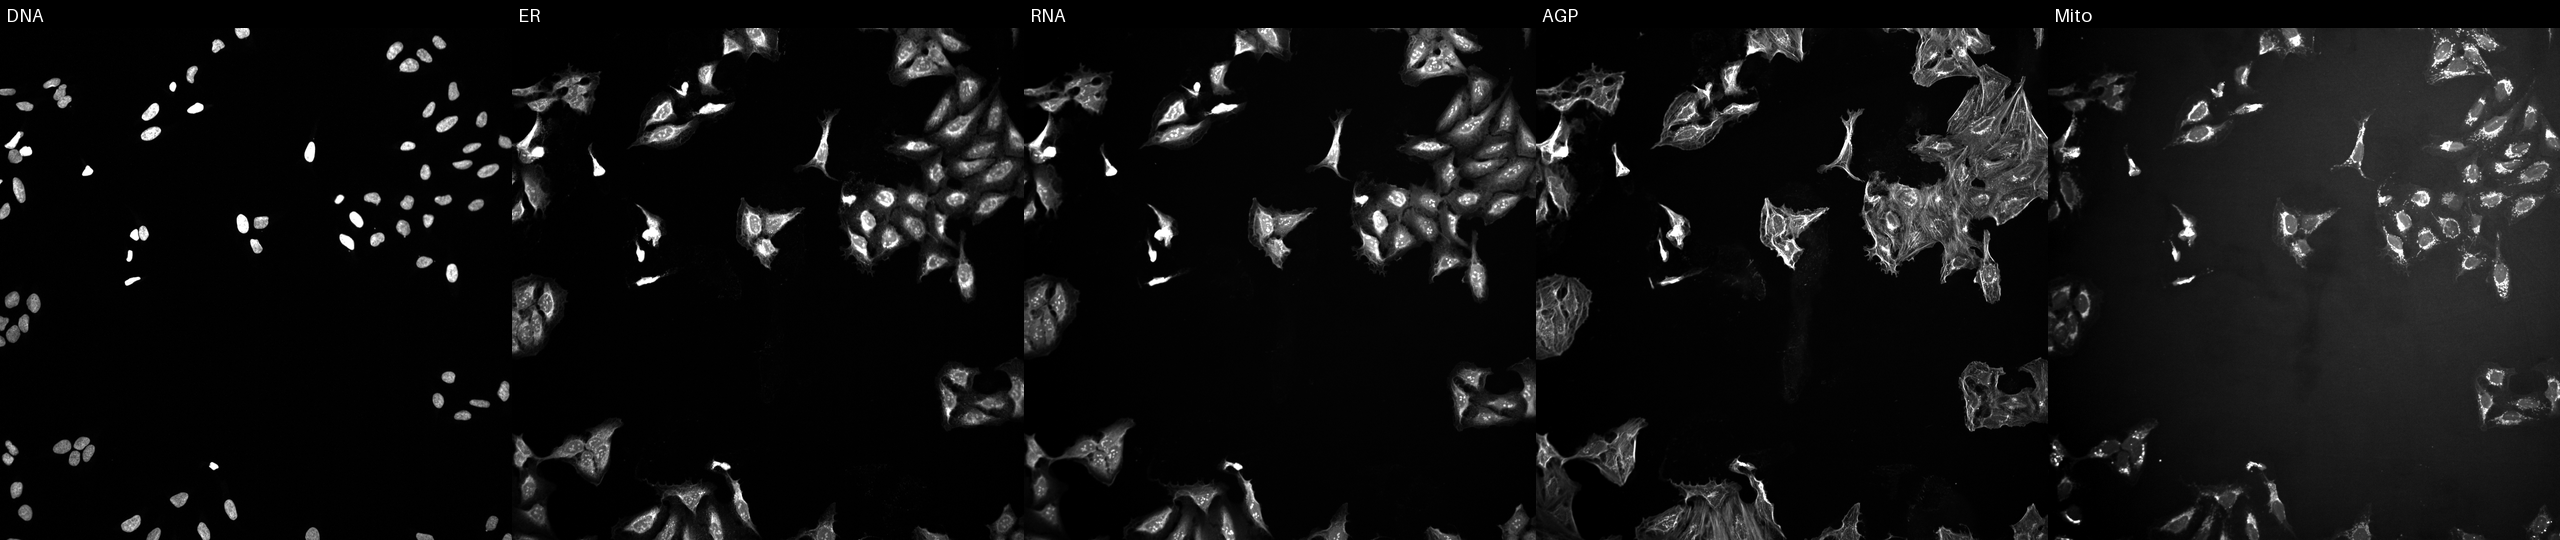
The five panels, left to right, show DNA (nuclei); ER (endoplasmic reticulum); RNA (nucleoli and cytoplasmic RNA); AGP (actin cytoskeleton, Golgi, and plasma membrane); Mito (mitochondria). U2OS osteosarcoma cells treated with a small-molecule compound (InChIKey ODUOJXZPIYUATO-UHFFFAOYSA-N). Cell Painting assay, JUMP-CP dataset.